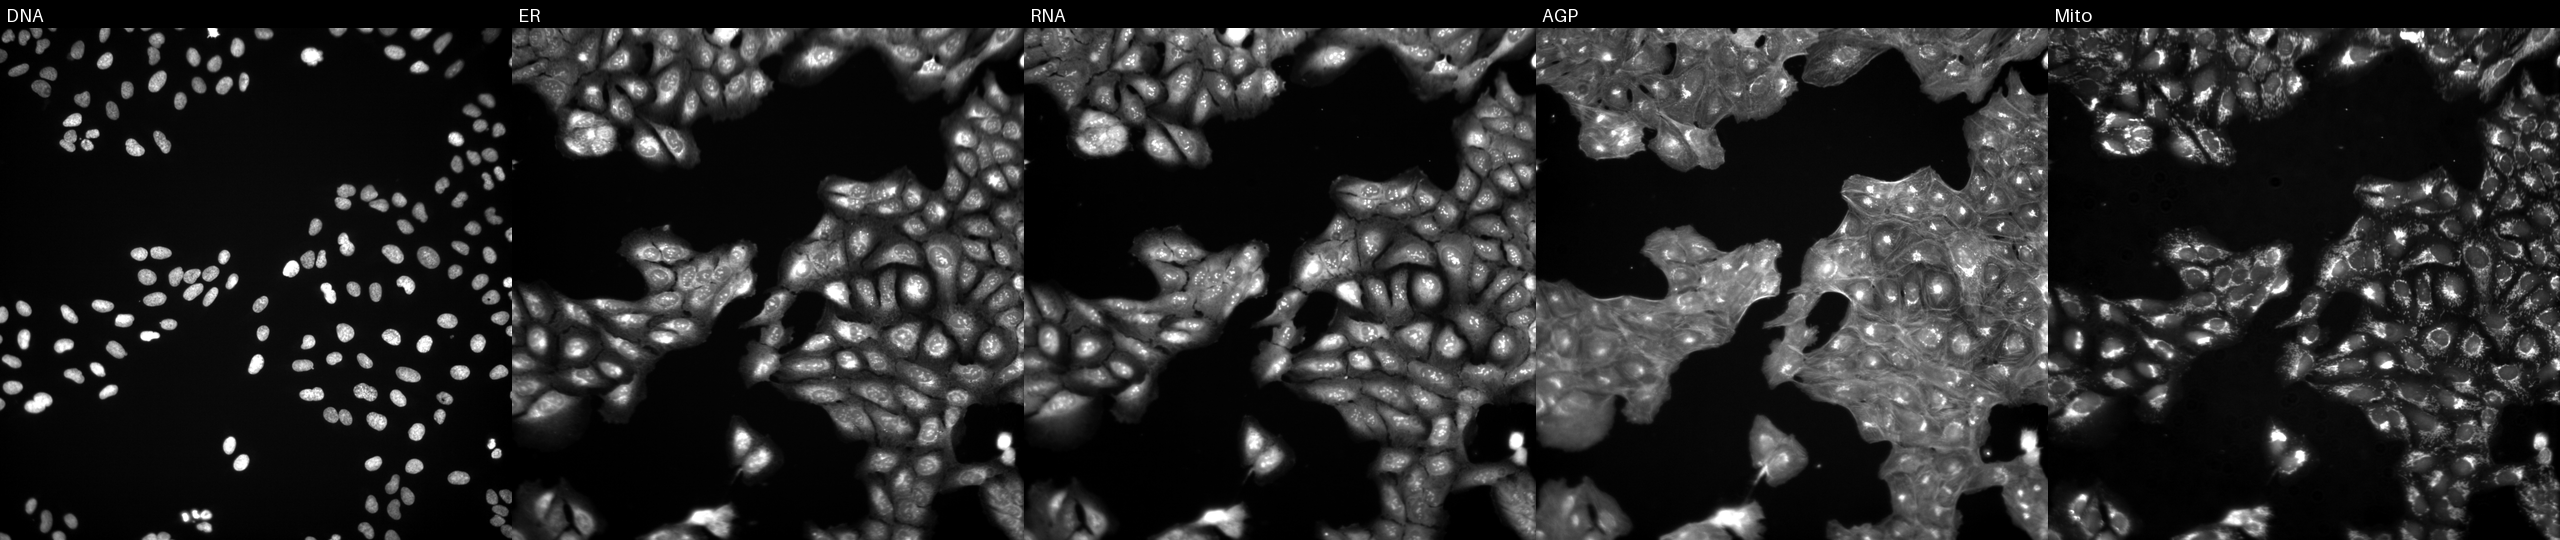
This image strip shows the five Cell Painting channels for a single field of U2OS cells untreated (empty-well control). From left to right: DNA (nuclei); ER (endoplasmic reticulum); RNA (nucleoli and cytoplasmic RNA); AGP (actin cytoskeleton, Golgi, and plasma membrane); Mito (mitochondria).